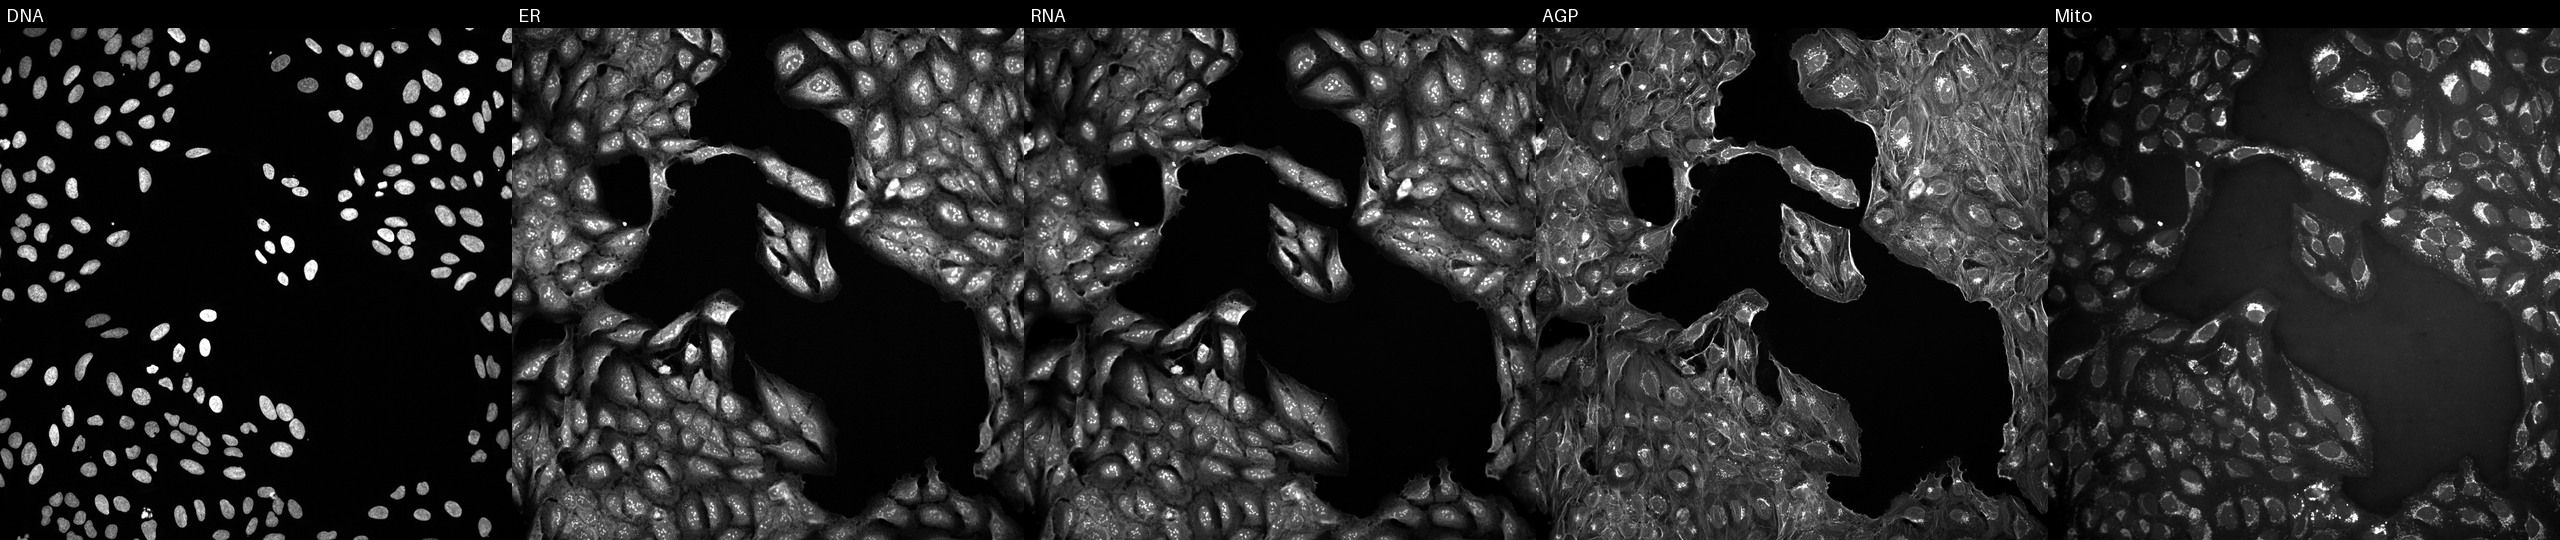
JUMP Cell Painting — COMPOUND plate. U2OS cells in an empty control well (no perturbation) (JUMP id JCP2022_999999). The five panels, left to right, show DNA (nuclei); ER (endoplasmic reticulum); RNA (nucleoli and cytoplasmic RNA); AGP (actin cytoskeleton, Golgi, and plasma membrane); Mito (mitochondria). Source 10, plate Dest210531-152149, well N14.